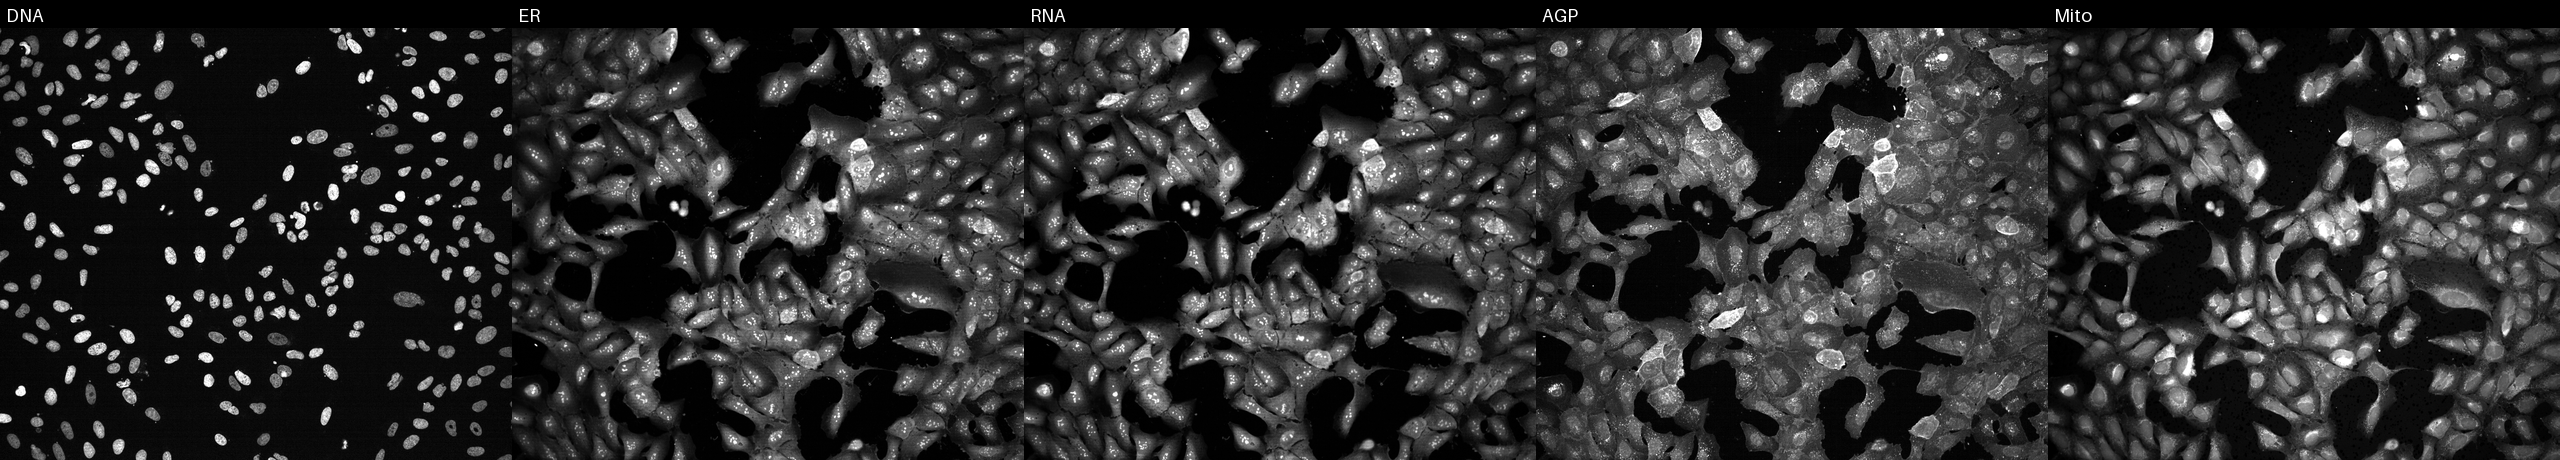
High-content fluorescence microscopy (Cell Painting). Cell line: U2OS. Perturbation: with GGCX knocked out by CRISPR. Channels (left→right): DNA, ER, RNA, AGP, and Mito.